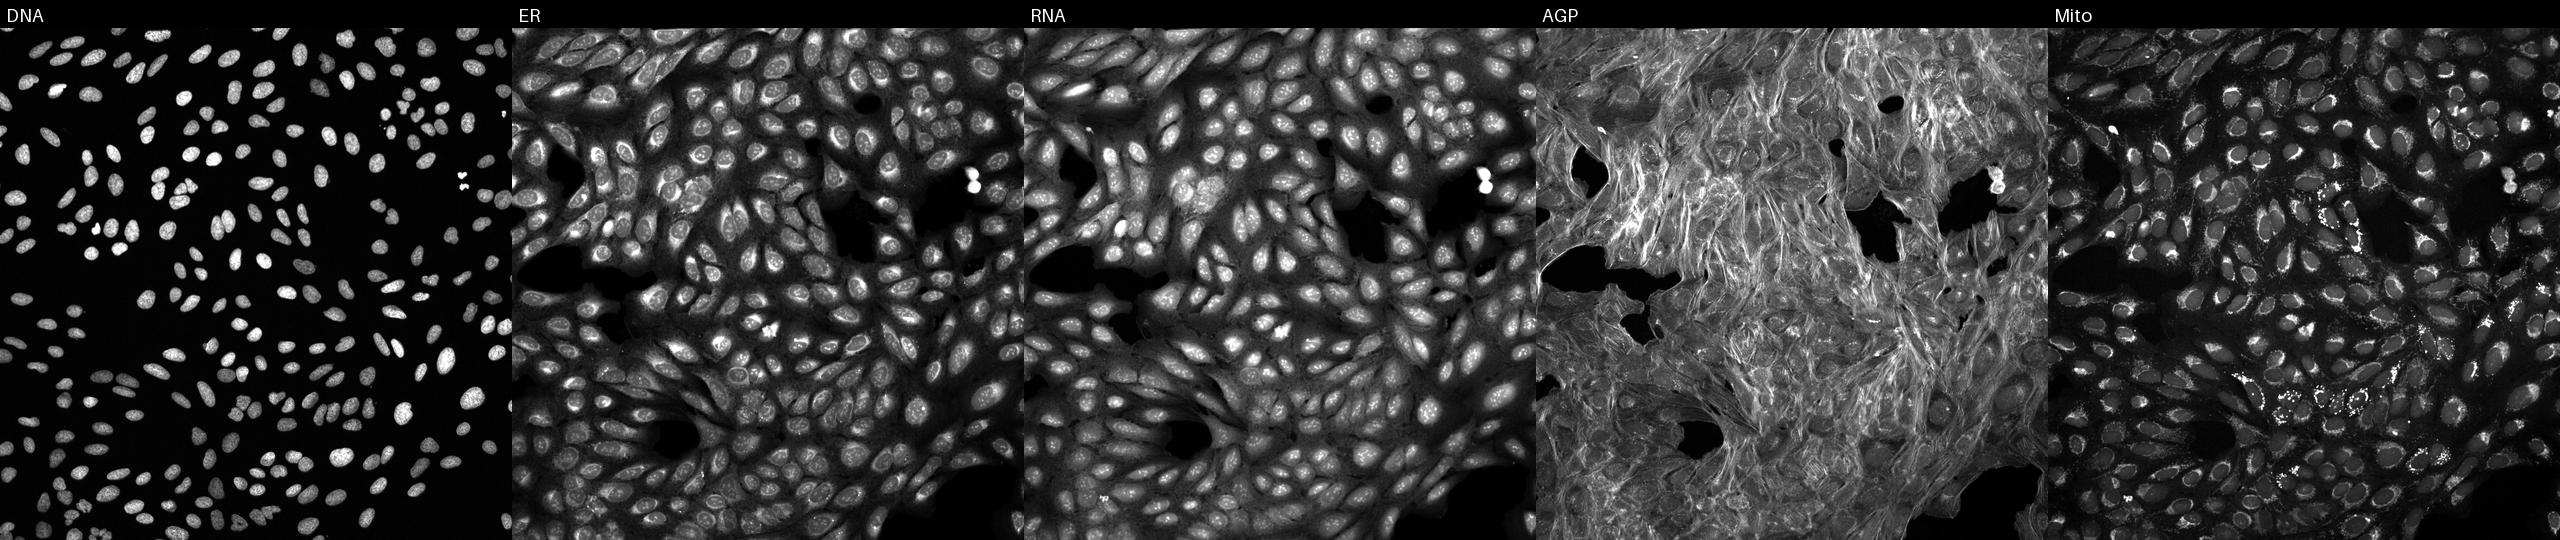
High-content fluorescence microscopy (Cell Painting). Cell line: U2OS. Perturbation: perturbed with a small-molecule compound (JUMP id JCP2022_018833). The five panels, left to right, show DNA (nuclei); ER (endoplasmic reticulum); RNA (nucleoli and cytoplasmic RNA); AGP (actin cytoskeleton, Golgi, and plasma membrane); Mito (mitochondria).